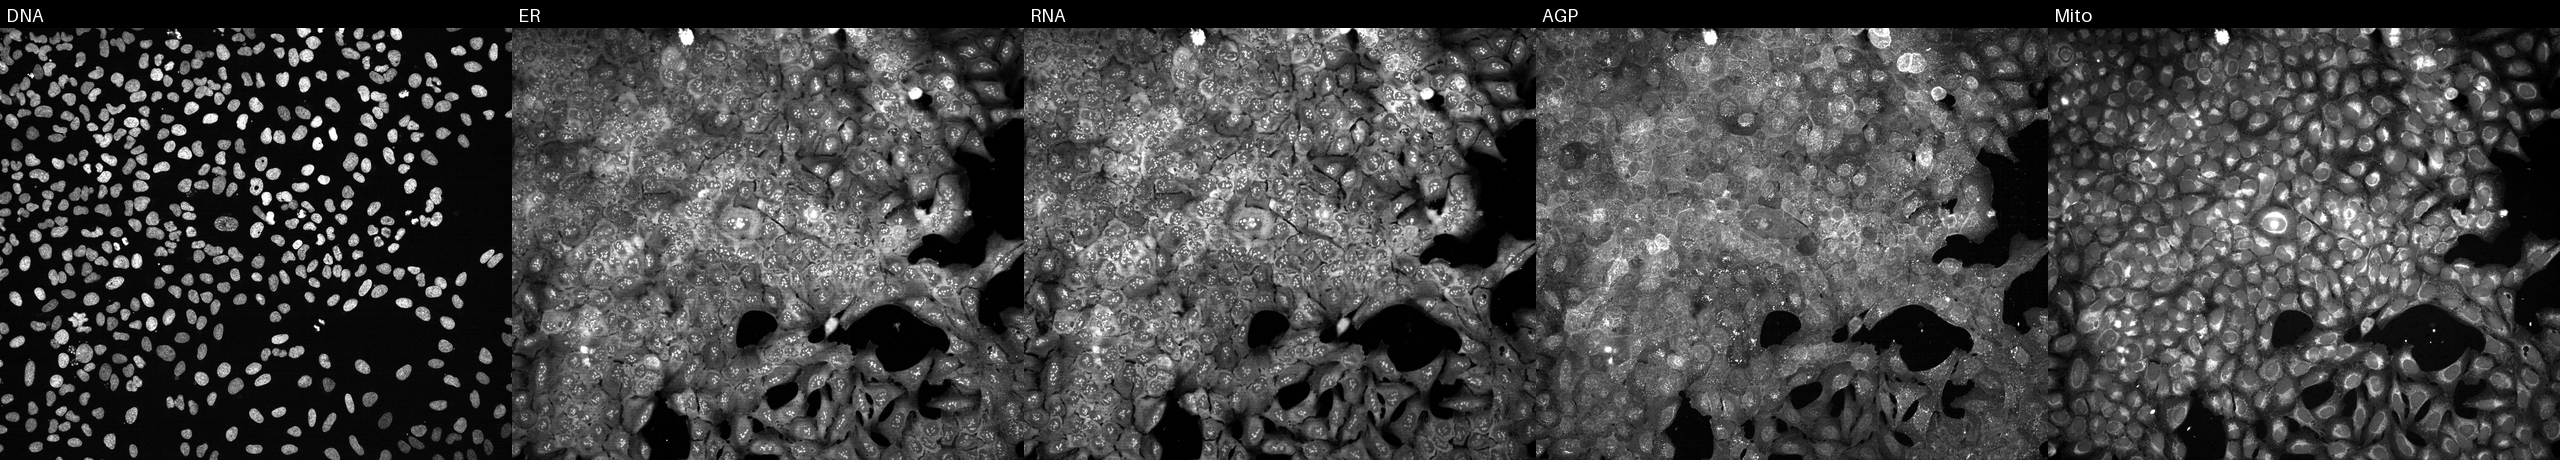
Five-channel Cell Painting image of U2OS cells with GNA14 knocked out by CRISPR. From left to right: DNA, ER, RNA, AGP, and Mito.